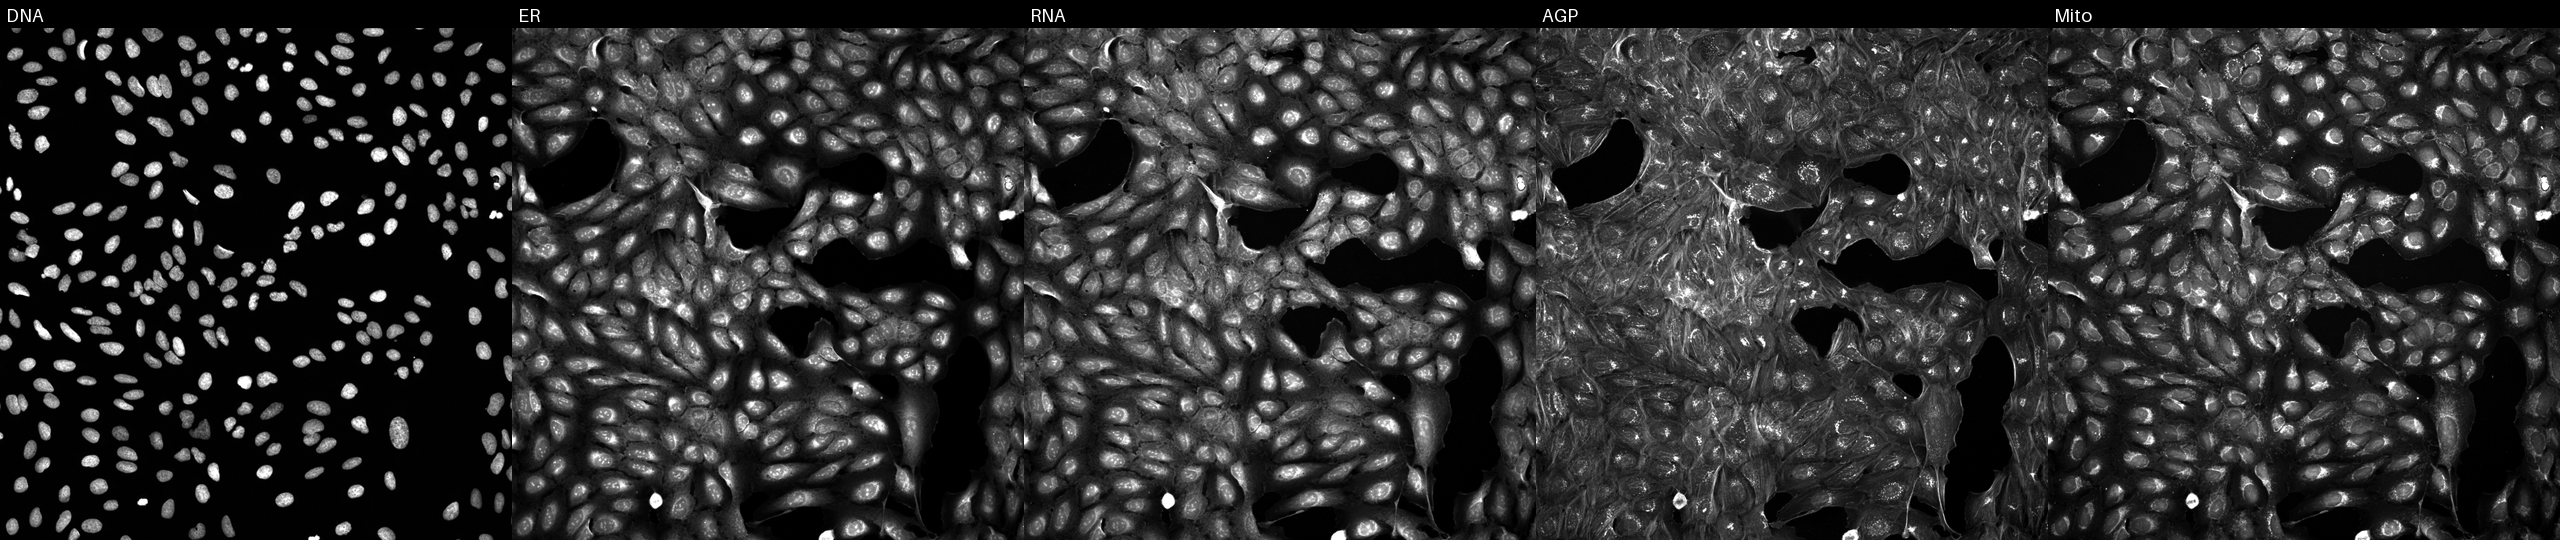
JUMP Cell Painting — COMPOUND plate. U2OS cells treated with a small-molecule compound [SMILES: CCN=c1cc(N2CCC(CCC(=O)N(C)CCc3ccccn3)CC2)[nH]cn1] (JUMP id JCP2022_023709). Channels (left→right): DNA, ER, RNA, AGP, and Mito.